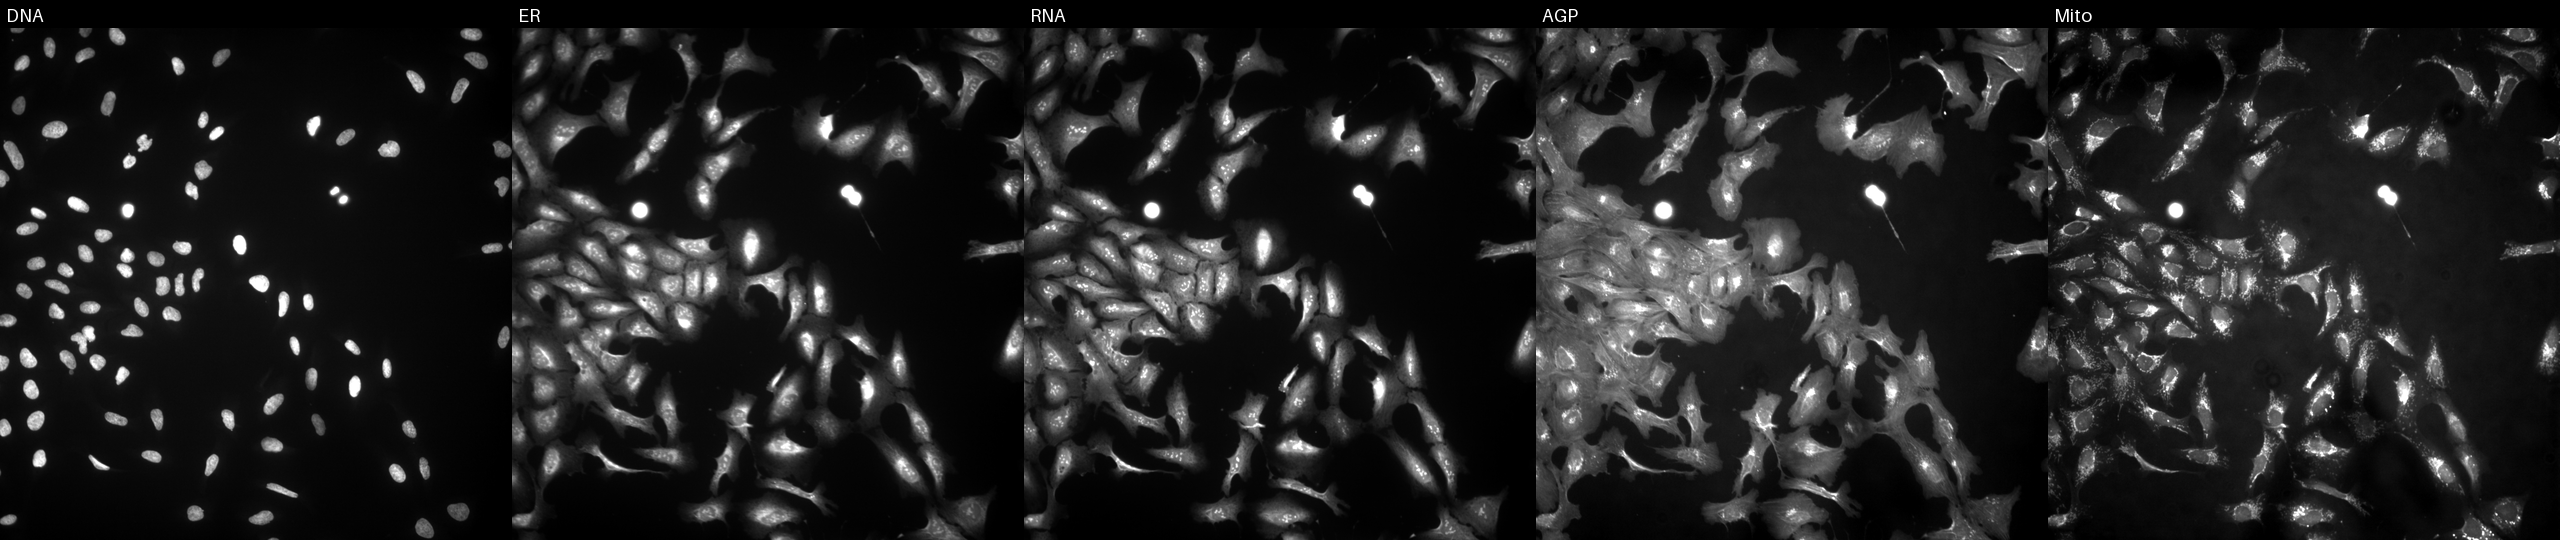
This image strip shows the five Cell Painting channels for a single field of U2OS cells with PNLIP overexpressed (ORF) (JUMP id JCP2022_901153). From left to right: DNA (nuclei); ER (endoplasmic reticulum); RNA (nucleoli and cytoplasmic RNA); AGP (actin cytoskeleton, Golgi, and plasma membrane); Mito (mitochondria). Source 4, plate BR00123506, well K03.